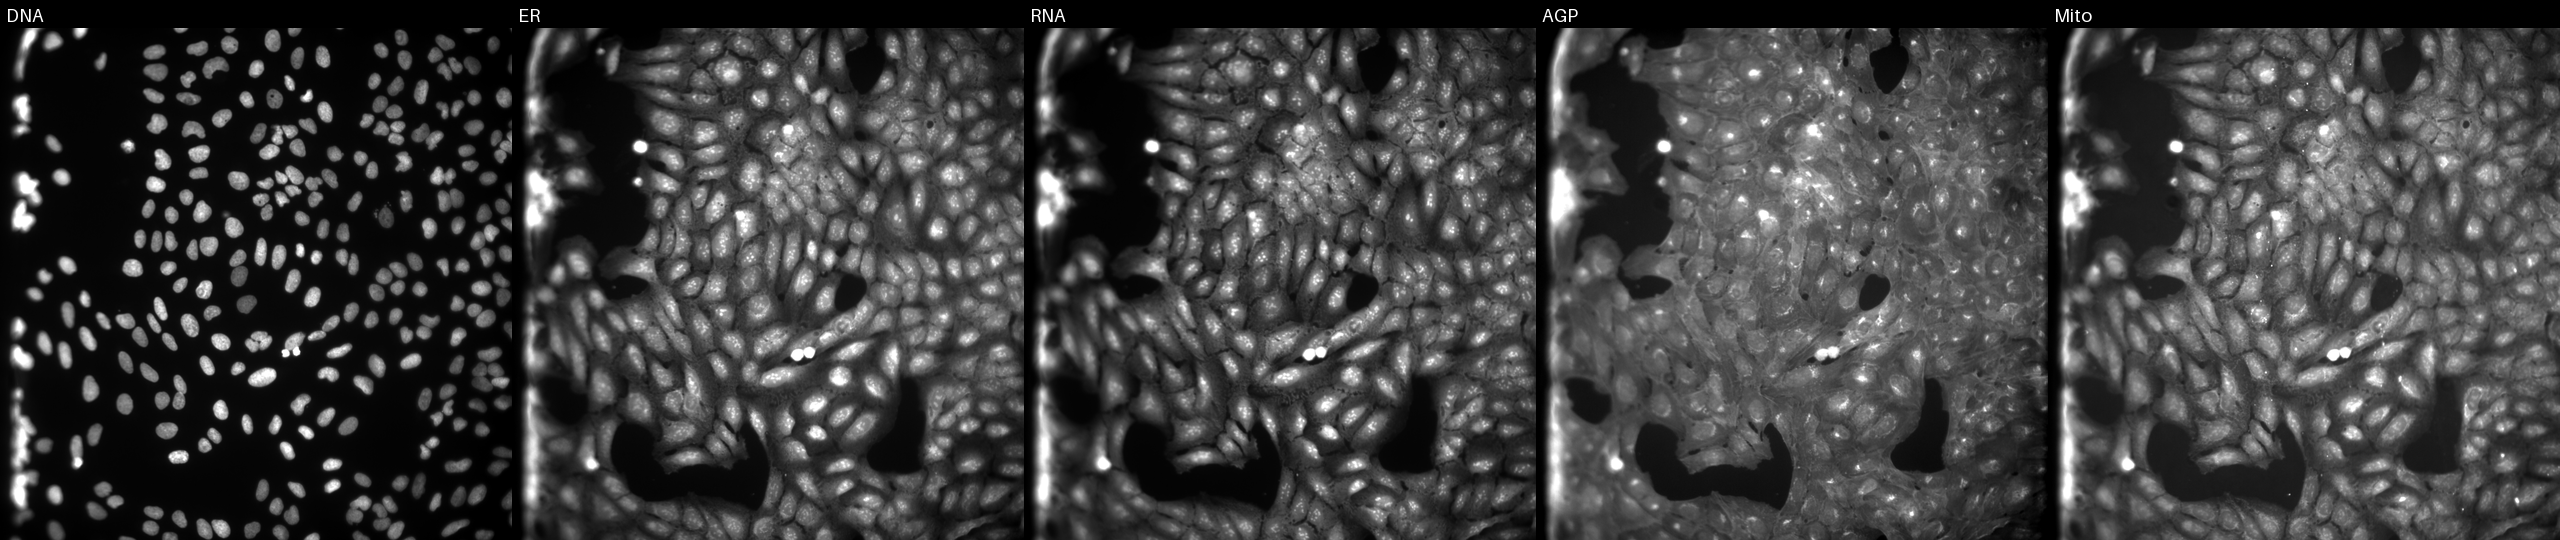
High-content fluorescence microscopy (Cell Painting). Cell line: U2OS. Perturbation: exposed to the positive-control compound TC-S-7004. Channels (left→right): DNA (nuclei); ER (endoplasmic reticulum); RNA (nucleoli and cytoplasmic RNA); AGP (actin cytoskeleton, Golgi, and plasma membrane); Mito (mitochondria).